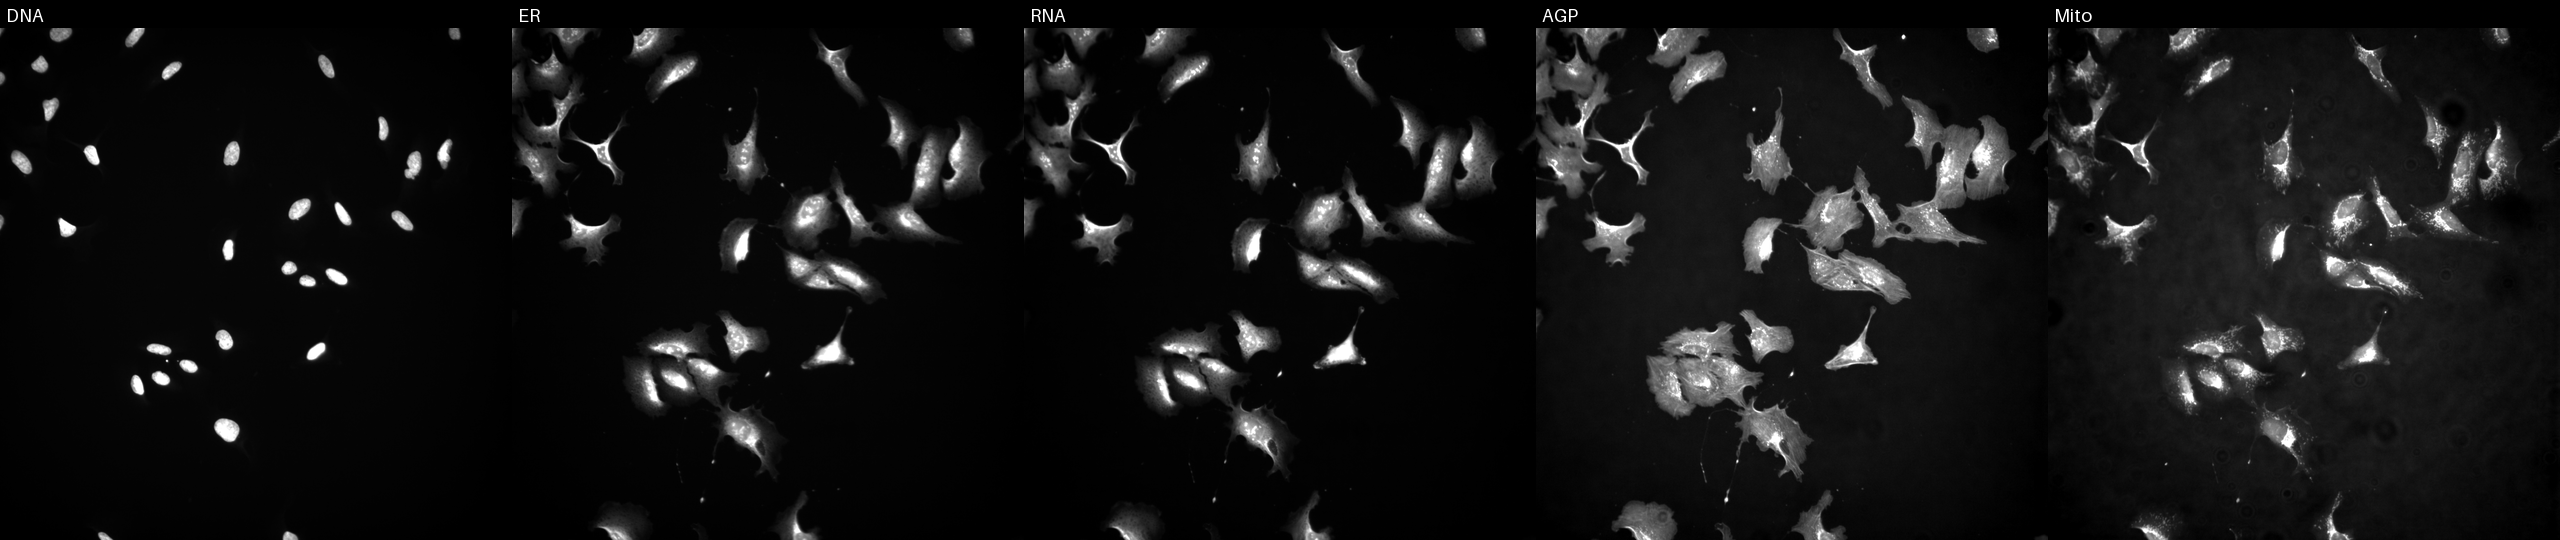
JUMP Cell Painting — ORF plate. U2OS cells in an empty control well (no perturbation) (JUMP id JCP2022_999999). From left to right: DNA, ER, RNA, AGP, and Mito. Source 4, plate BR00123945, well O21.